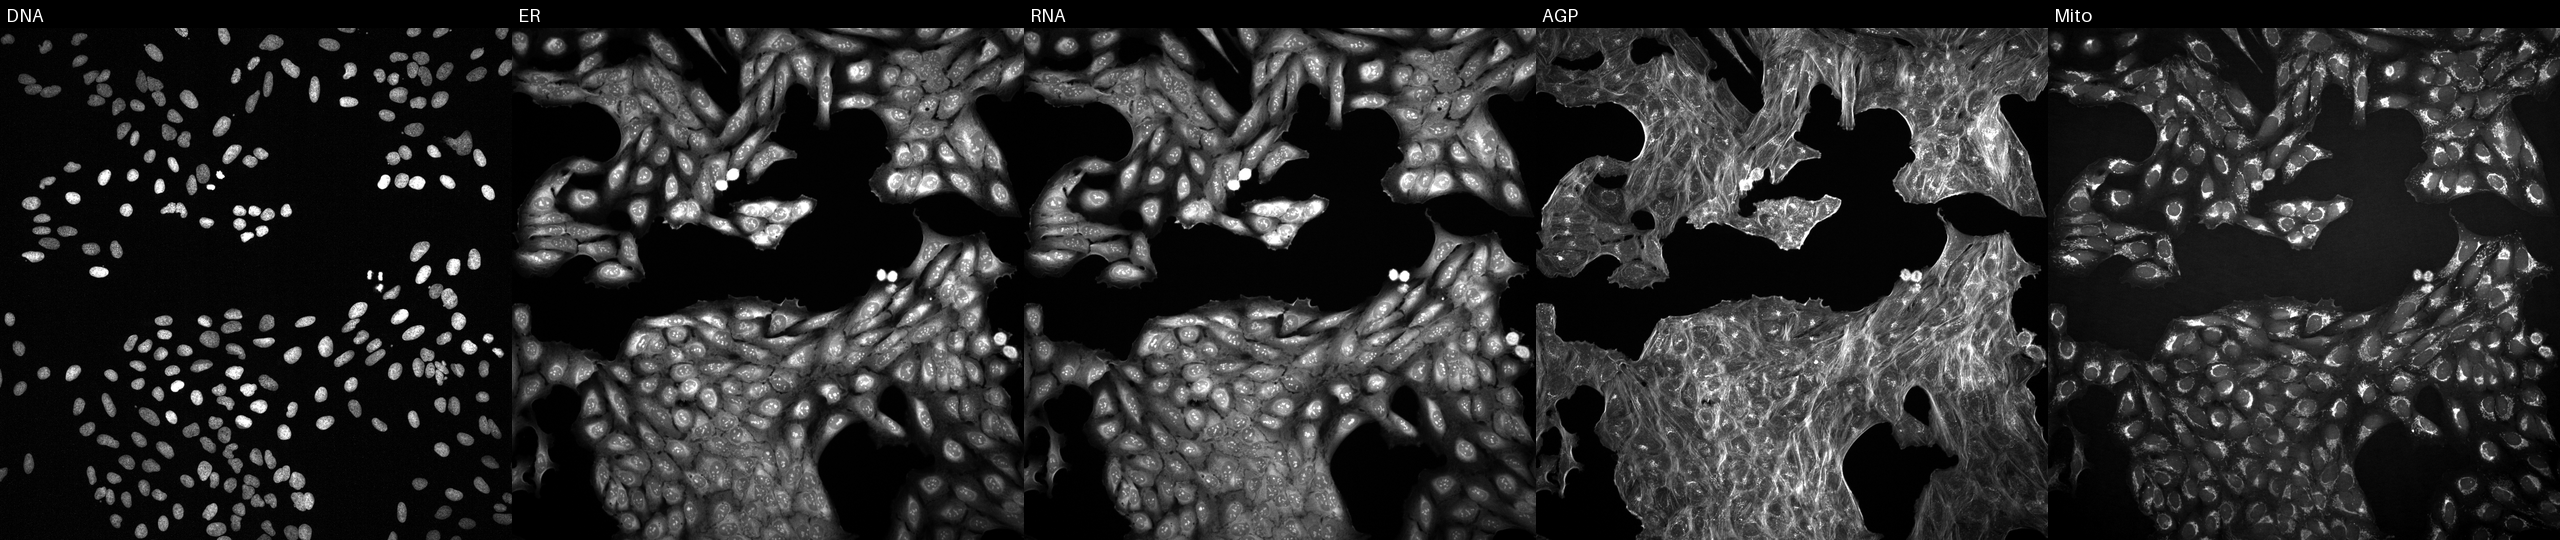
U2OS cells, Cell Painting assay, exposed to a small-molecule compound (JUMP id JCP2022_108409). Panels show, left to right, DNA, ER, RNA, AGP, and Mito. Each panel is percentile-stretched 16-bit fluorescence. Source 2, plate 1053601756, well E13.